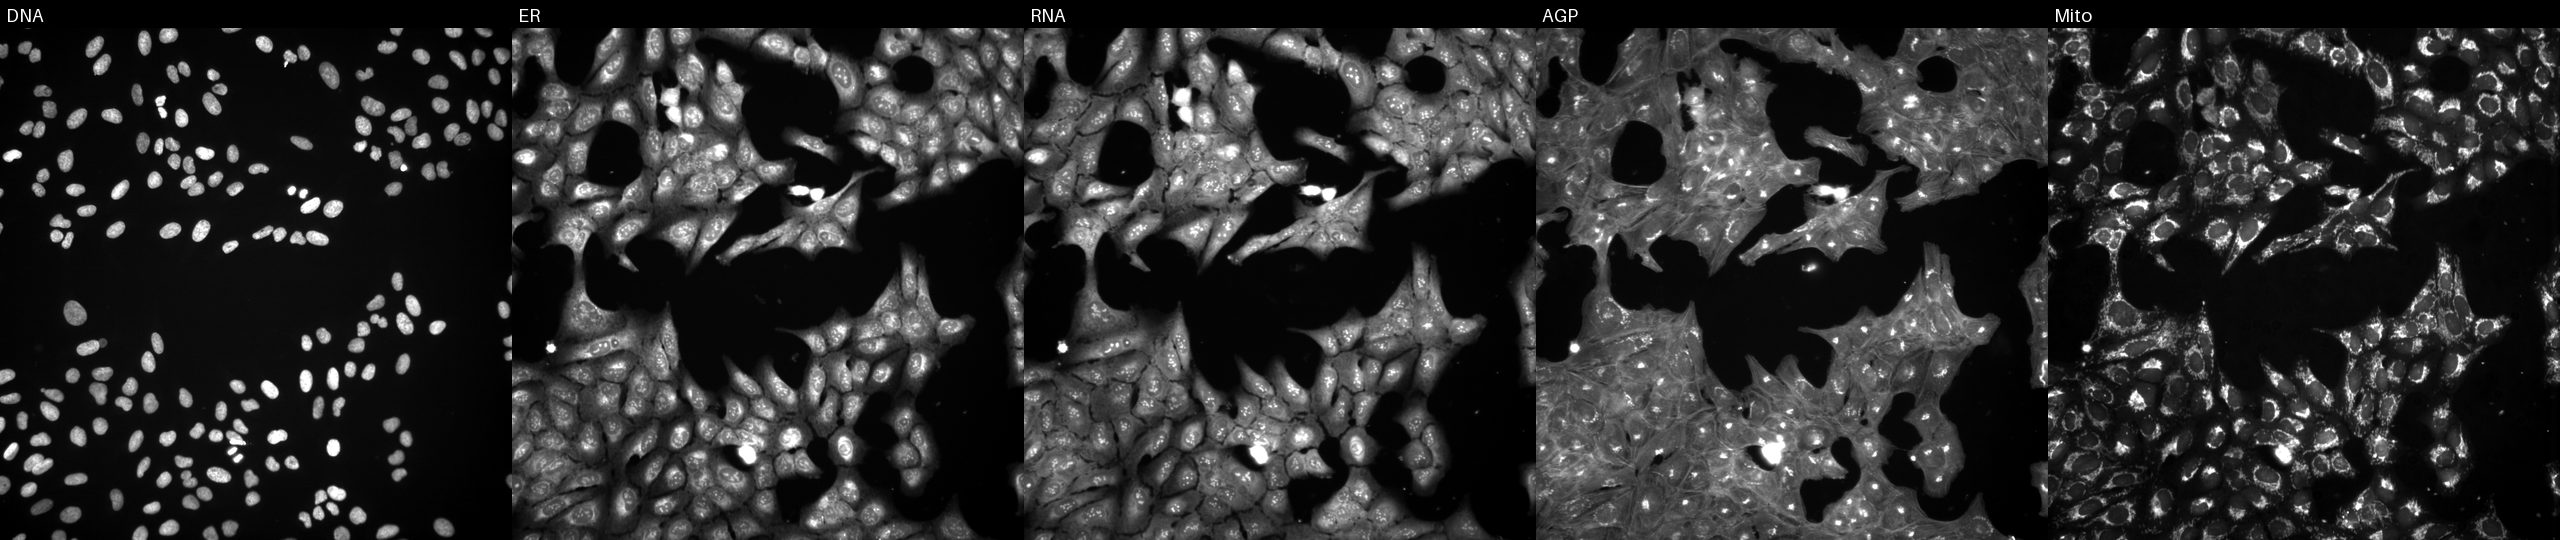
Five-channel Cell Painting image of U2OS cells exposed to a small-molecule compound (InChIKey RTBYQNZNPHRABM-UHFFFAOYSA-N). Panels show, left to right, DNA, ER, RNA, AGP, and Mito. Source 3, plate BR5867b3, well J13.